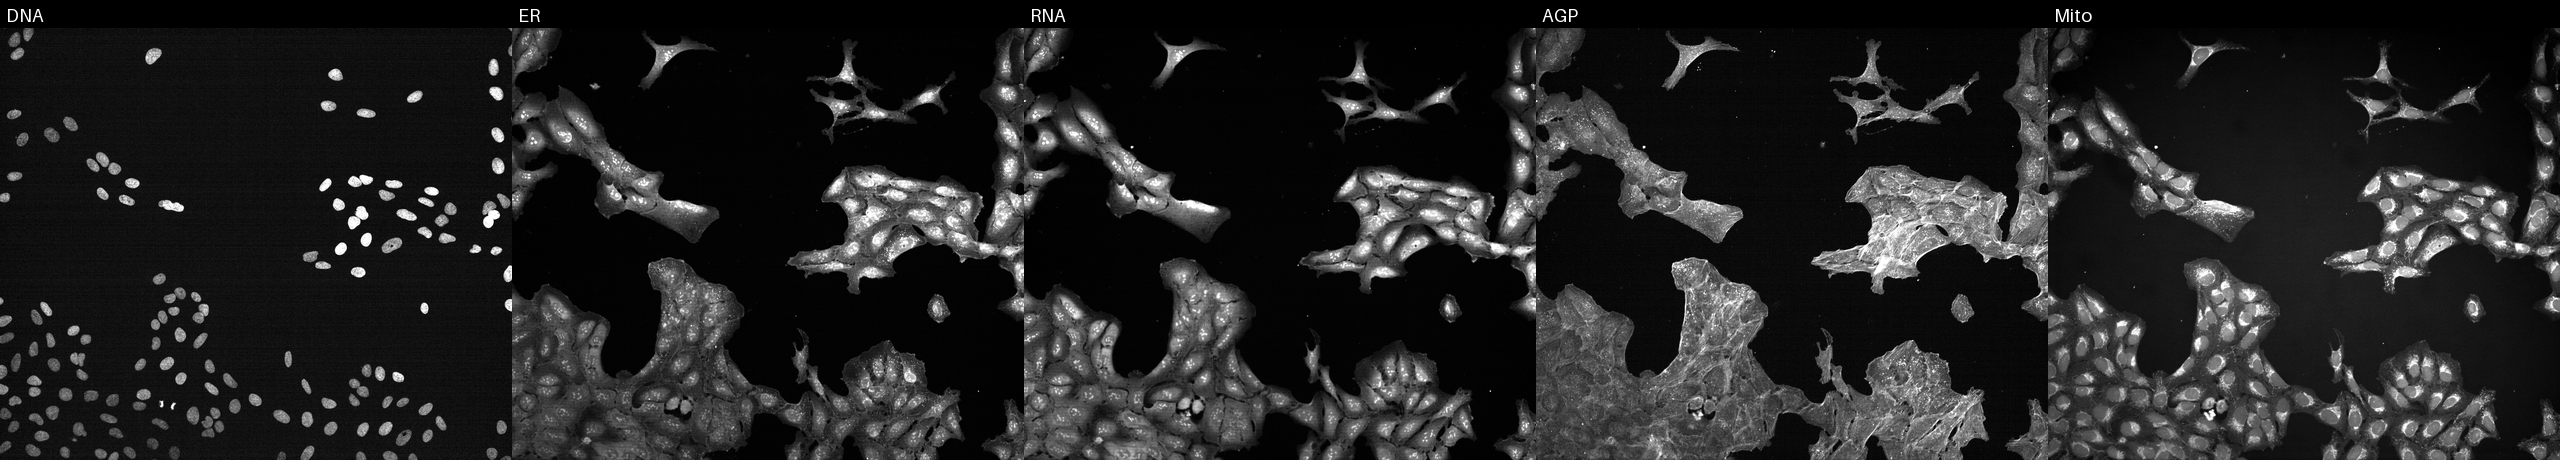
Five-channel Cell Painting image of U2OS cells perturbed with a small-molecule compound (InChIKey SVMHYHIZWOJKDL-UHFFFAOYSA-N) [SMILES: COCCOC(=O)C1=C(C)N=C(C)C(C(=O)OC(C)C)C1c1cccc([N+](=O)[O-])c1]. Channels (left→right): Hoechst 33342, concanavalin A, SYTO 14, phalloidin and WGA, MitoTracker. Source 7, plate CP2-SC1-25, well P12.